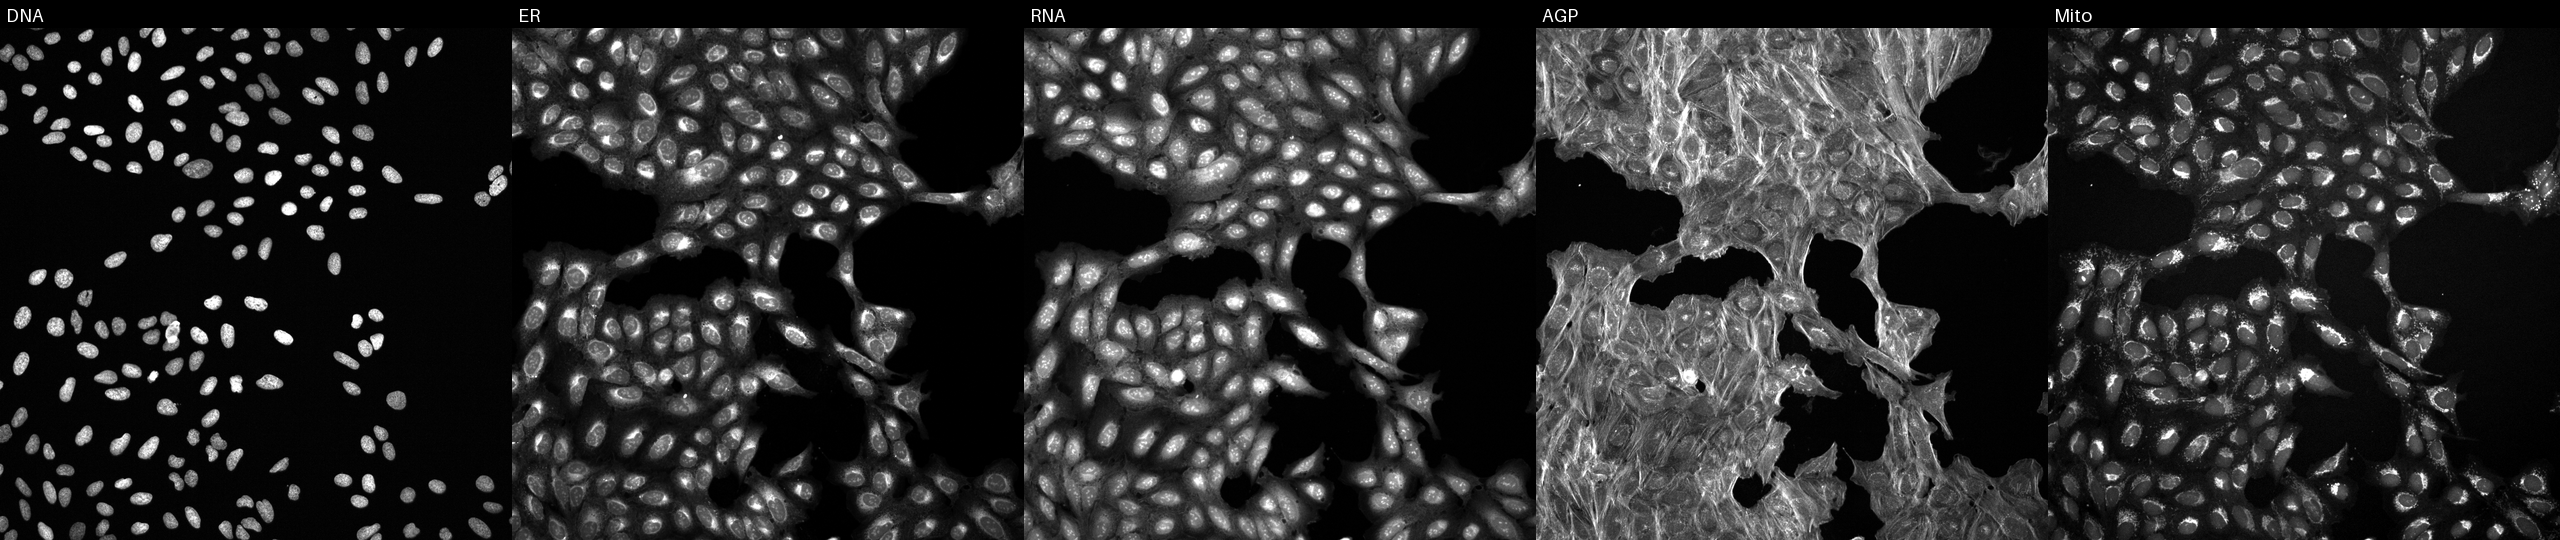
Five-channel Cell Painting image of U2OS cells exposed to a small-molecule compound (InChIKey QESQGTFWEQMCMH-UHFFFAOYSA-N). Channels (left→right): DNA, ER, RNA, AGP, and Mito. Source 6, plate 110000293081, well K21.